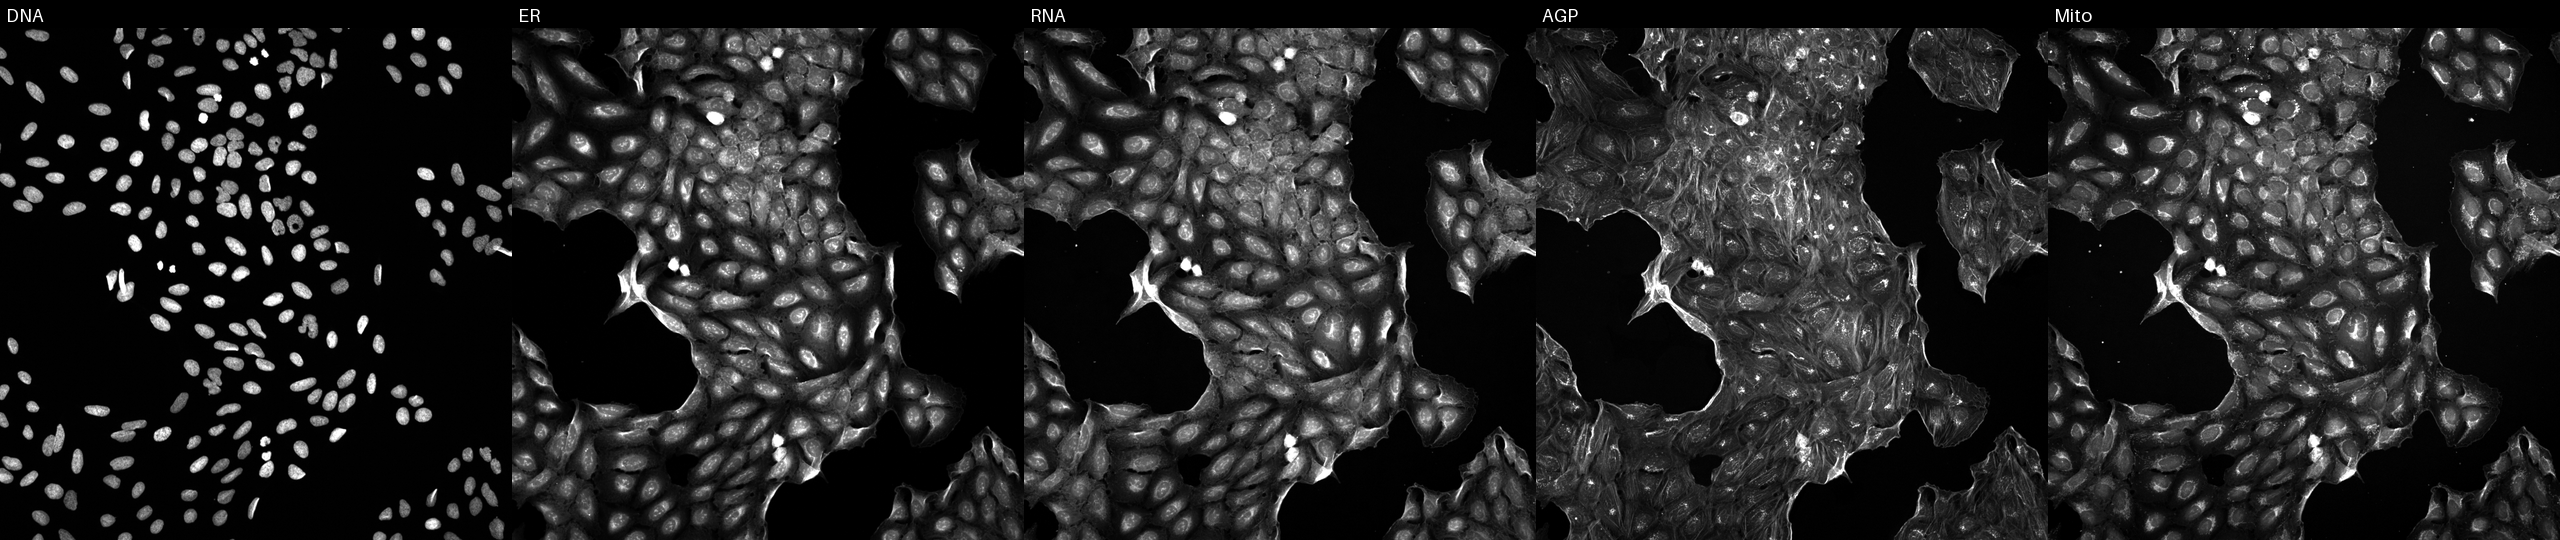
JUMP Cell Painting — COMPOUND plate. U2OS cells exposed to a small-molecule compound (JUMP id JCP2022_000658). Channels (left→right): DNA (nuclei); ER (endoplasmic reticulum); RNA (nucleoli and cytoplasmic RNA); AGP (actin cytoskeleton, Golgi, and plasma membrane); Mito (mitochondria). Source 5, plate APTJUM105, well B10.